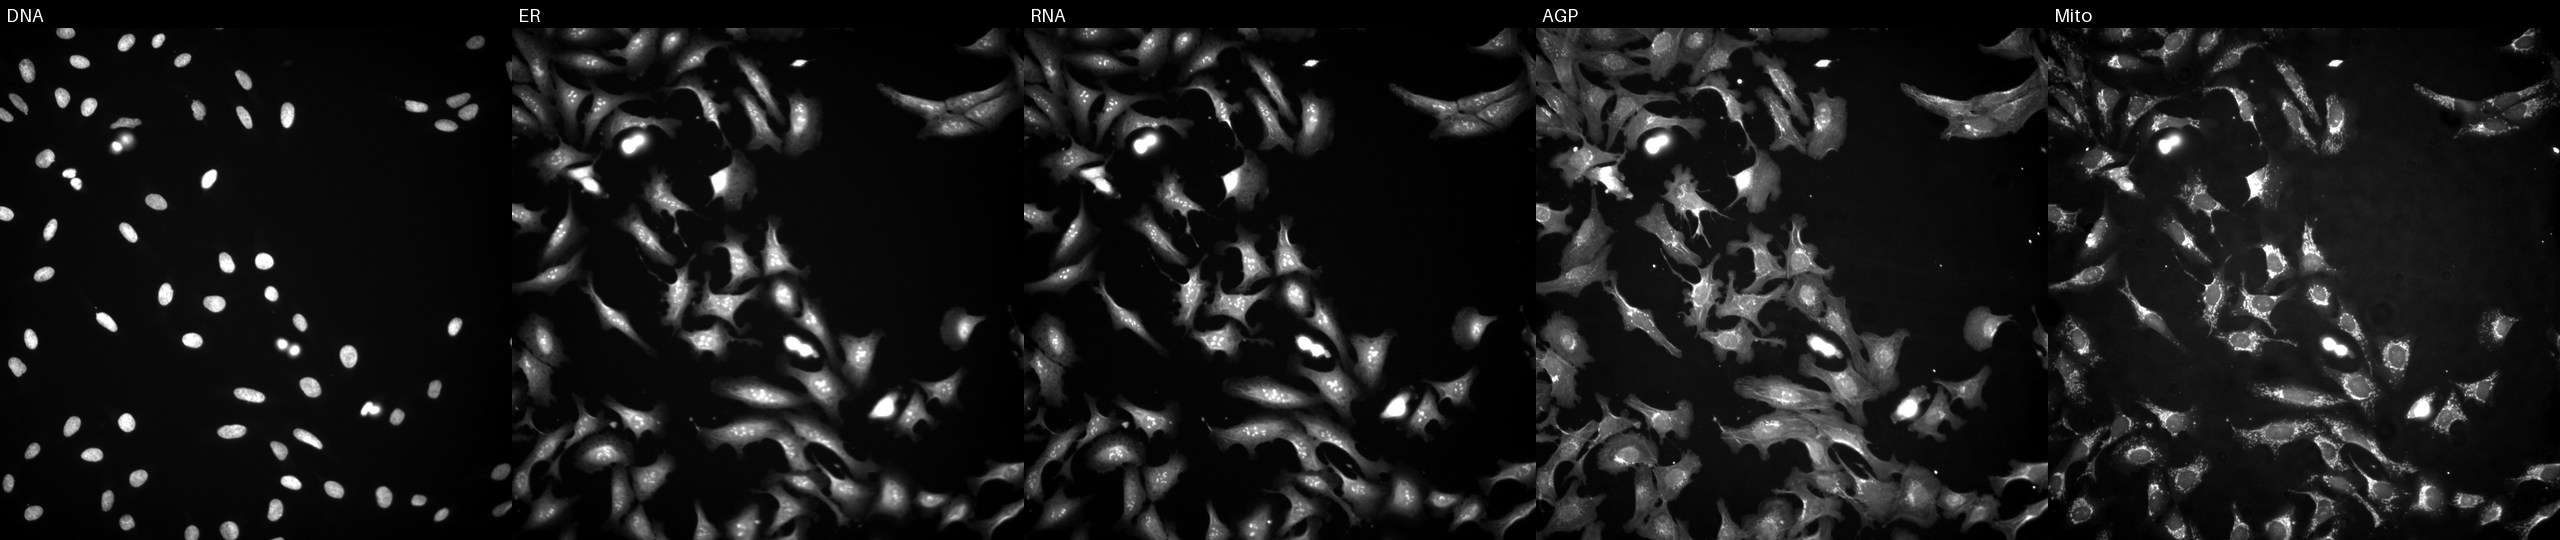
Five-channel Cell Painting image of U2OS cells with CDK9 overexpressed (ORF) (JUMP id JCP2022_905588). From left to right: Hoechst 33342, concanavalin A, SYTO 14, phalloidin and WGA, MitoTracker. Source 4, plate BR00117035, well A01.